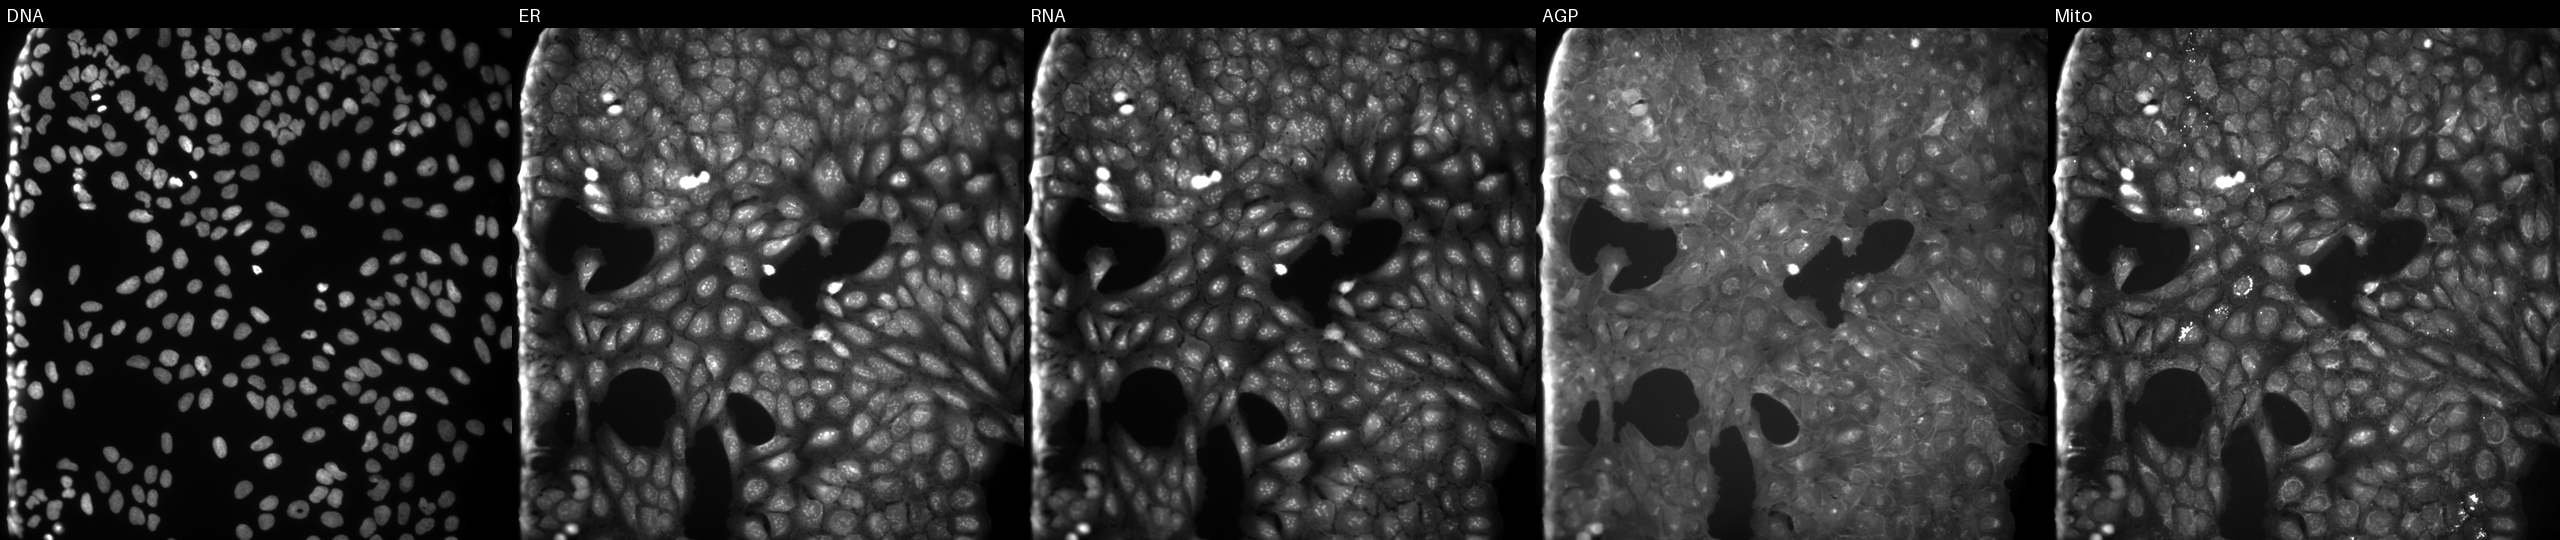
High-content fluorescence microscopy (Cell Painting). Cell line: U2OS. Perturbation: perturbed with a small-molecule compound. The five panels, left to right, show DNA (nuclei); ER (endoplasmic reticulum); RNA (nucleoli and cytoplasmic RNA); AGP (actin cytoskeleton, Golgi, and plasma membrane); Mito (mitochondria). Source 9, plate GR00003382, well Q04.